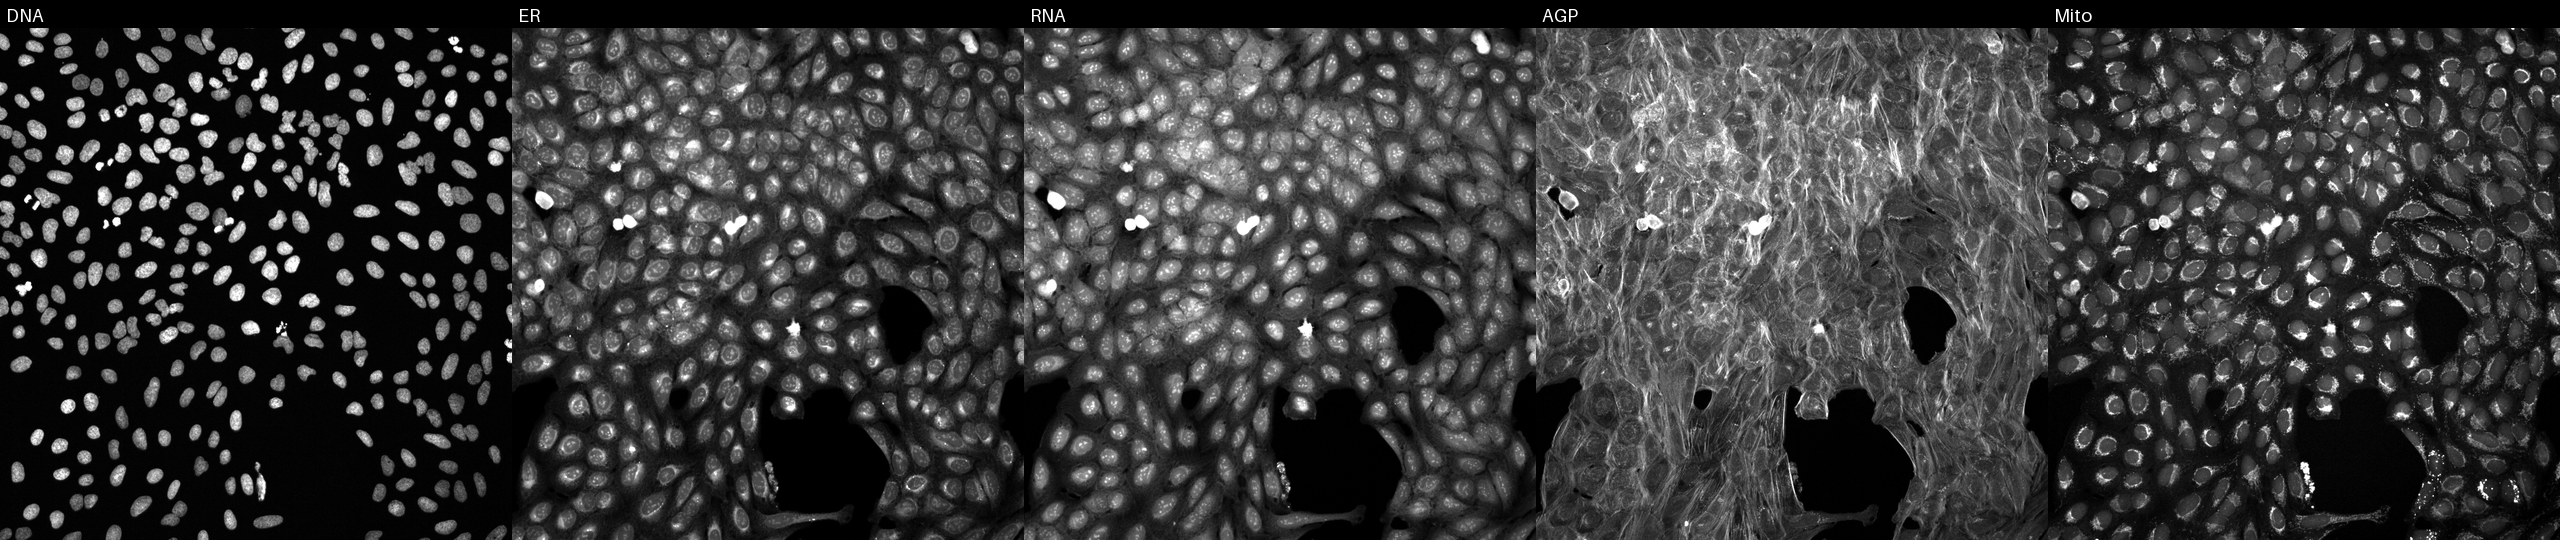
Five-channel Cell Painting image of U2OS cells treated with DMSO vehicle only (negative control) (JUMP id JCP2022_033924). From left to right: DNA, ER, RNA, AGP, and Mito. Source 6, plate 110000293081, well P11.